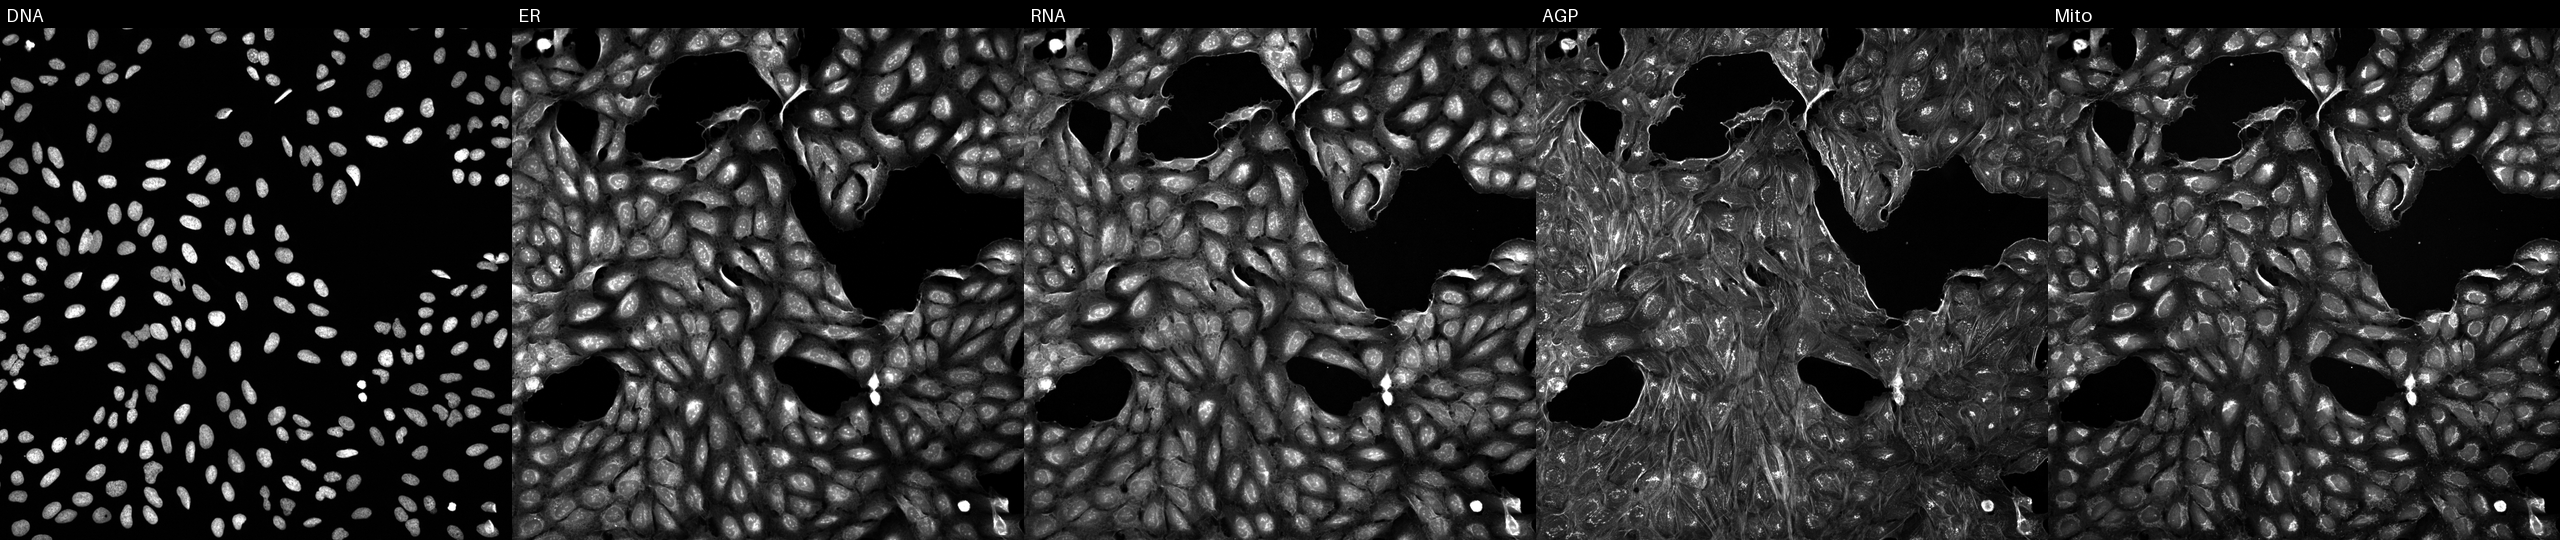
JUMP Cell Painting — COMPOUND plate. U2OS cells perturbed with a small-molecule compound (InChIKey OSLNSVIWHMGJAY-UHFFFAOYSA-N) [SMILES: CC(C)Nc1cc(F)ccc1NC(=O)c1cnc(C2CCCO2)s1] (JUMP id JCP2022_065838). Panels show, left to right, DNA, ER, RNA, AGP, and Mito.